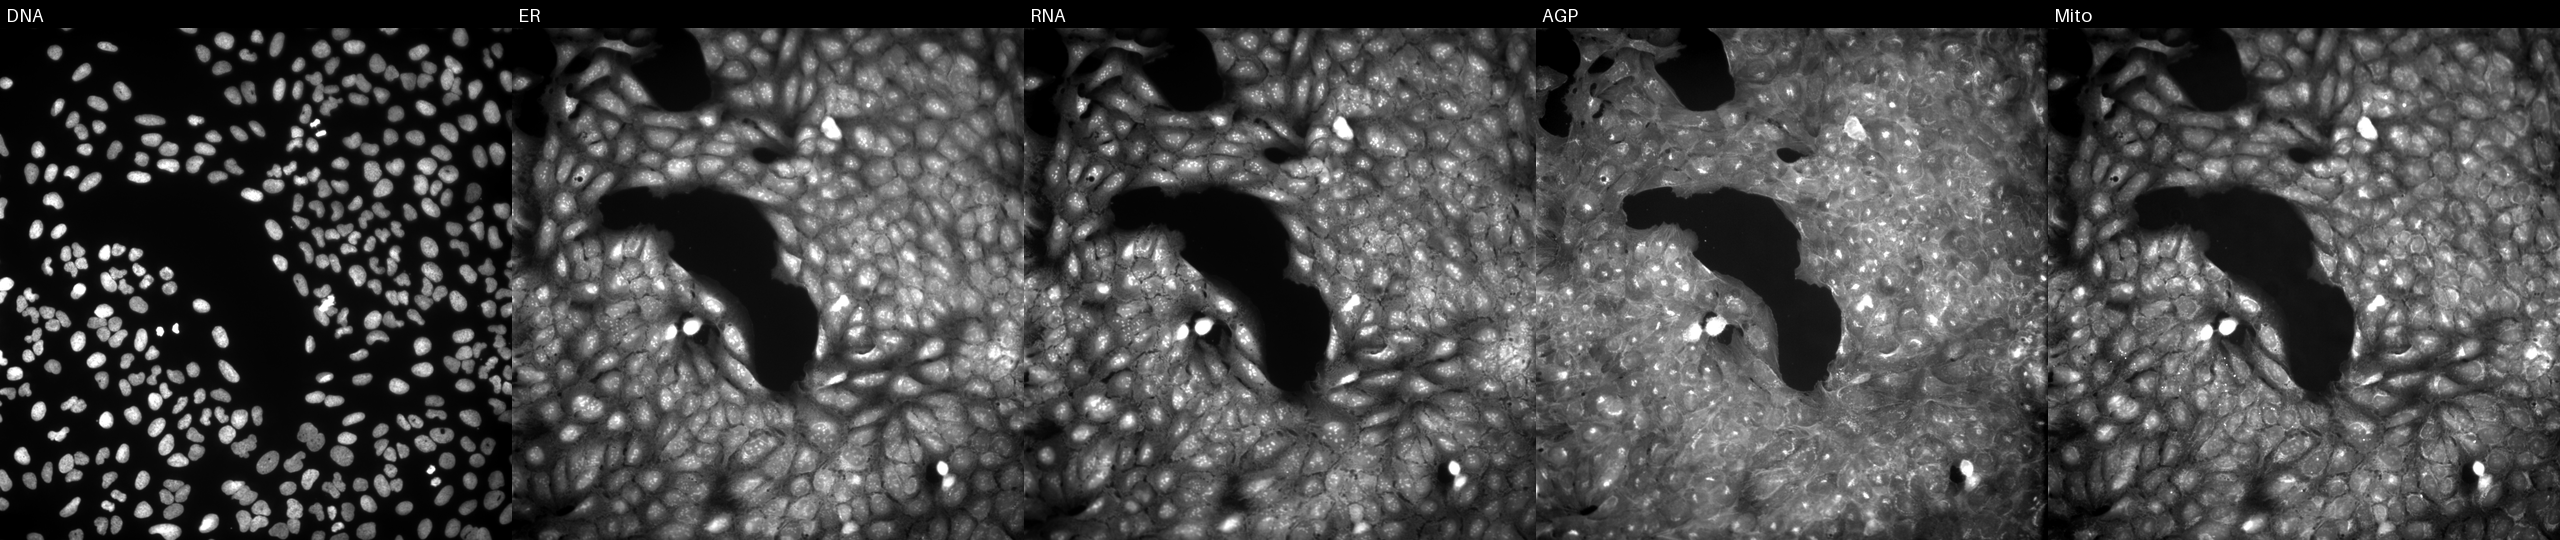
JUMP Cell Painting — COMPOUND plate. U2OS cells perturbed with a small-molecule compound. From left to right: DNA, ER, RNA, AGP, and Mito. Source 9, plate GR00003381, well Y15.